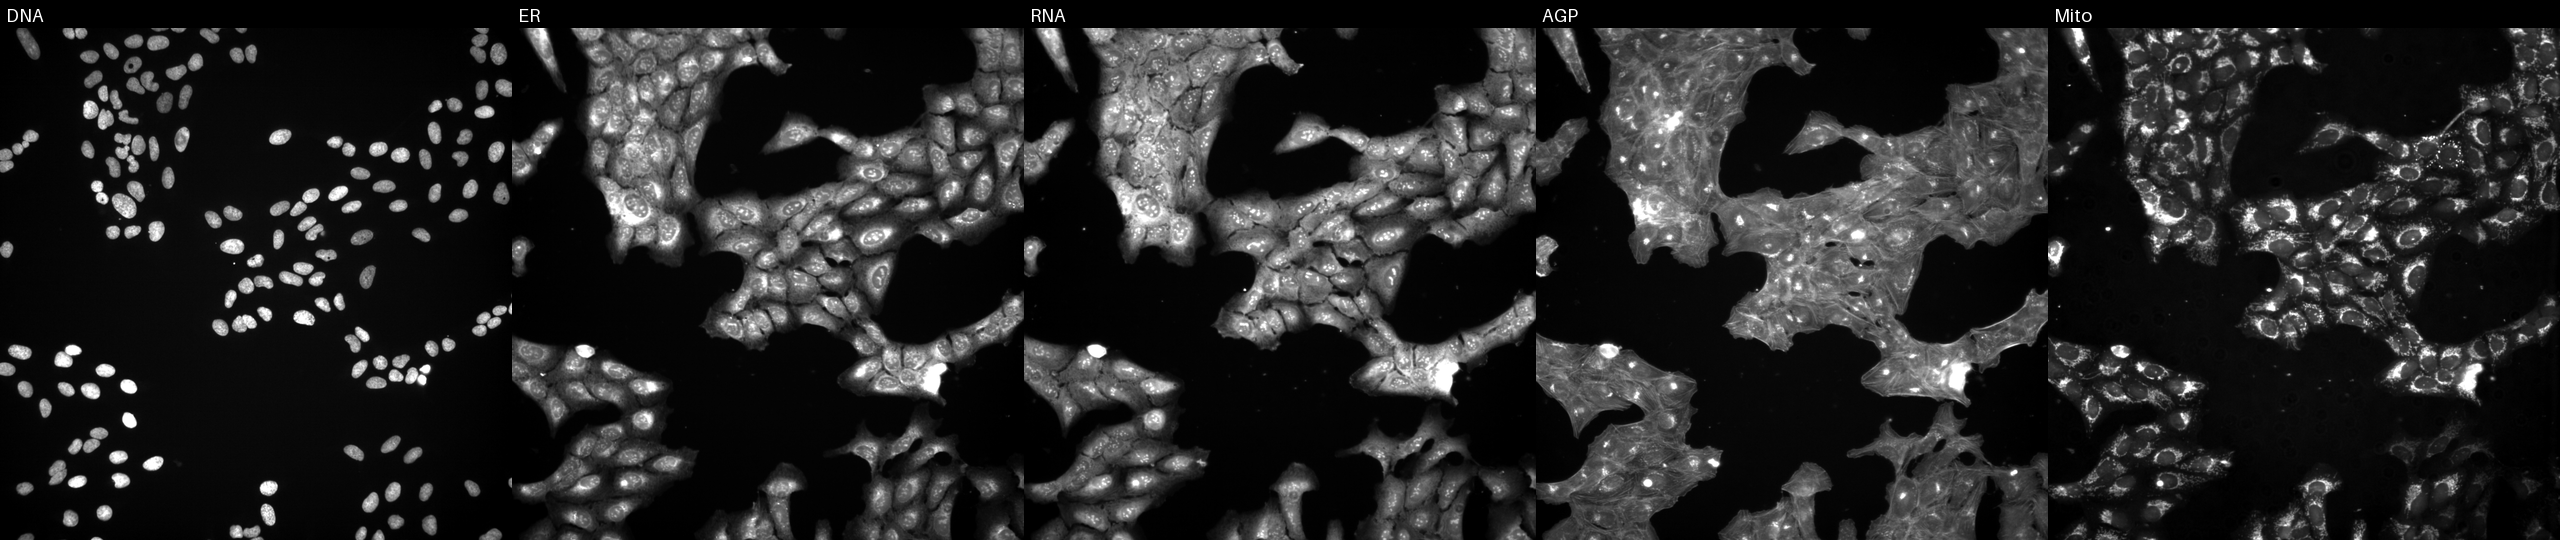
This image strip shows the five Cell Painting channels for a single field of U2OS cells exposed to DMSO alone as a negative control. From left to right: DNA (nuclei); ER (endoplasmic reticulum); RNA (nucleoli and cytoplasmic RNA); AGP (actin cytoskeleton, Golgi, and plasma membrane); Mito (mitochondria).